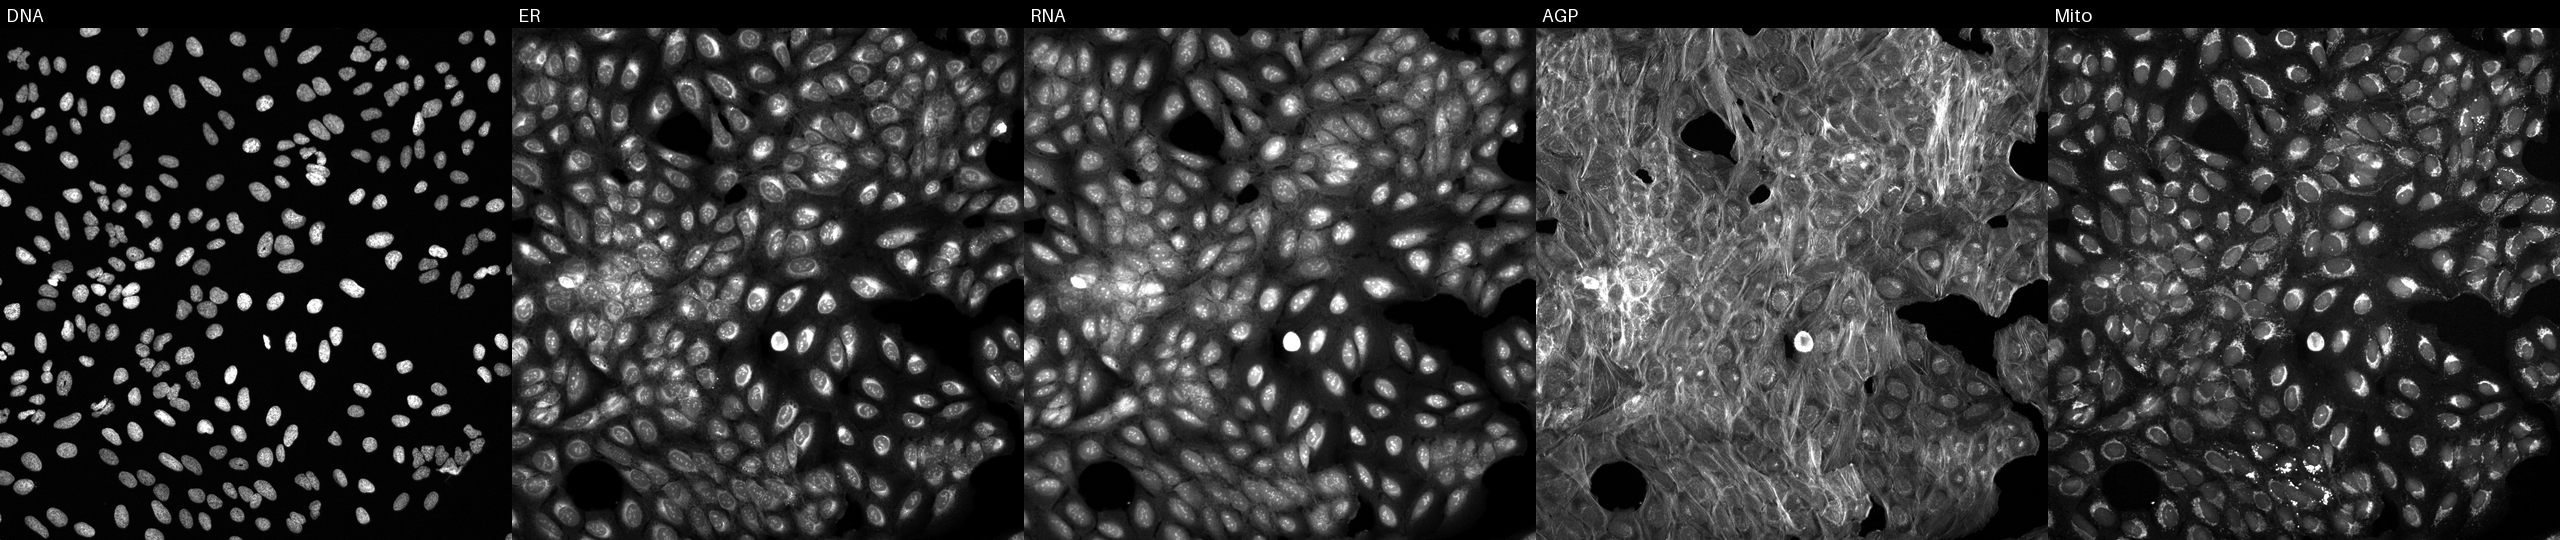
High-content fluorescence microscopy (Cell Painting). Cell line: U2OS. Perturbation: exposed to DMSO alone as a negative control (JUMP id JCP2022_033924). The five panels, left to right, show DNA (nuclei); ER (endoplasmic reticulum); RNA (nucleoli and cytoplasmic RNA); AGP (actin cytoskeleton, Golgi, and plasma membrane); Mito (mitochondria). Source 6, plate 110000293093, well M10.